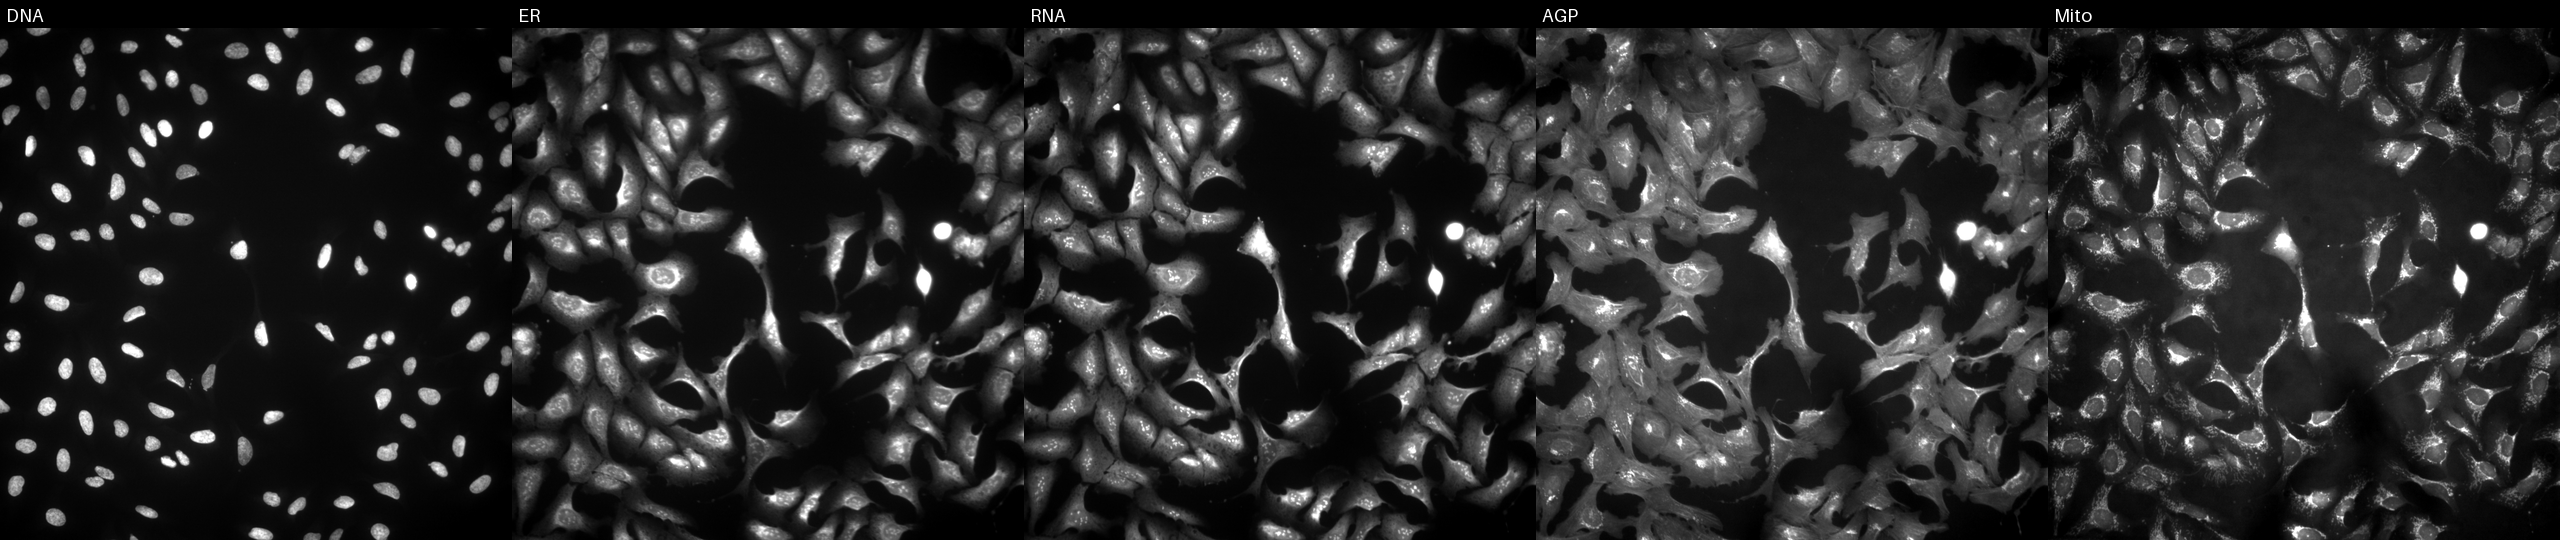
JUMP Cell Painting — ORF plate. U2OS cells transduced with an ORF construct for RPGR (JUMP id JCP2022_910350). Panels show, left to right, Hoechst 33342, concanavalin A, SYTO 14, phalloidin and WGA, MitoTracker.